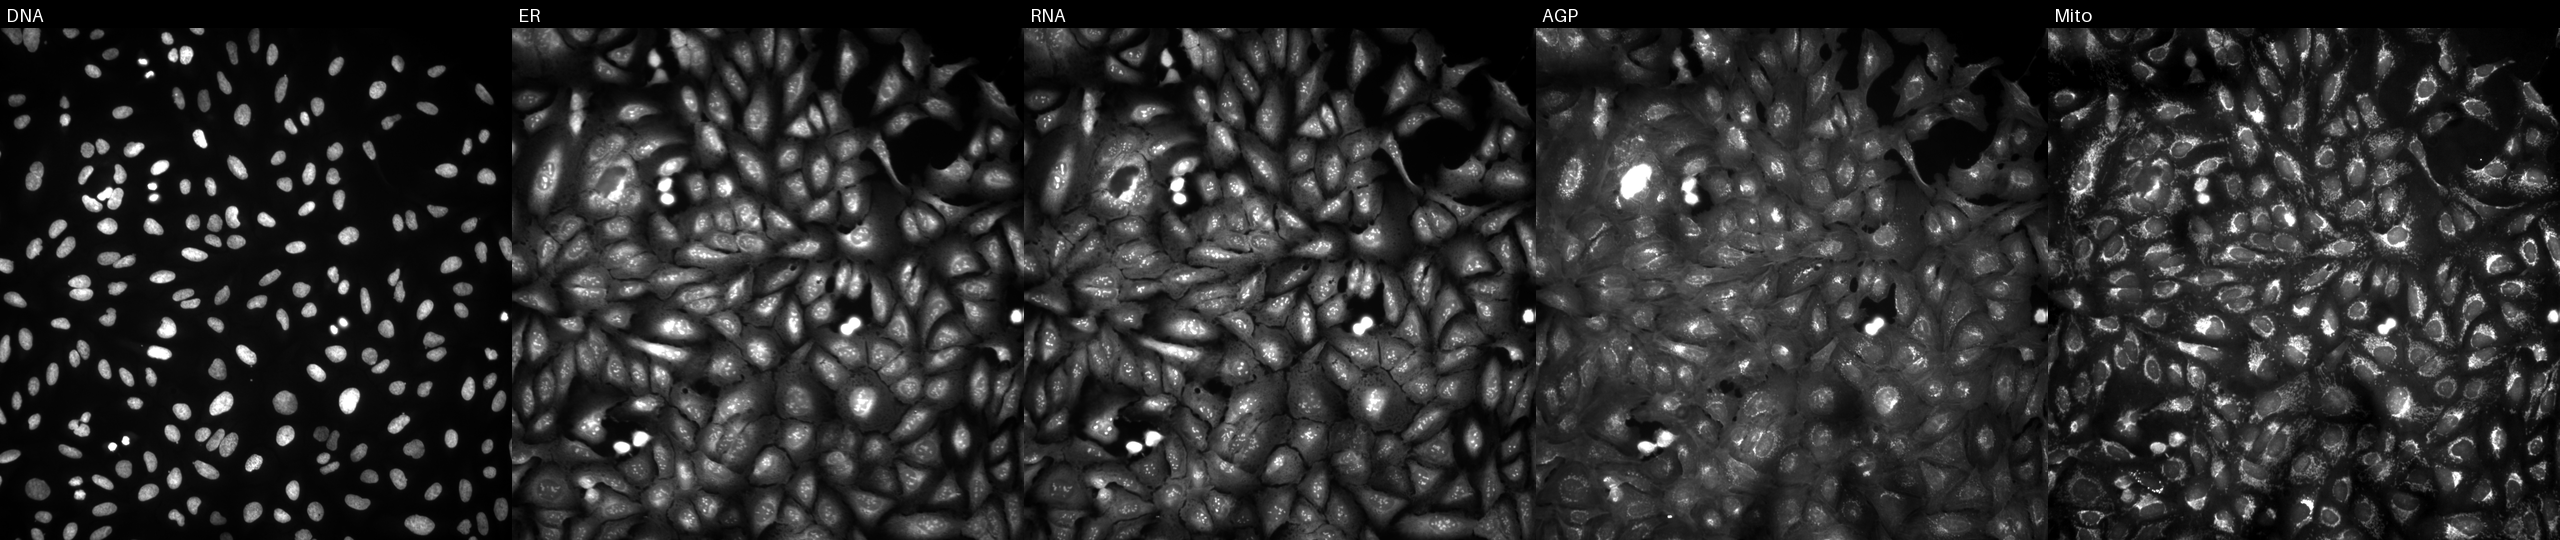
Five-channel Cell Painting image of U2OS cells transduced with an ORF construct for LRWD1. Channels (left→right): Hoechst 33342, concanavalin A, SYTO 14, phalloidin and WGA, MitoTracker.